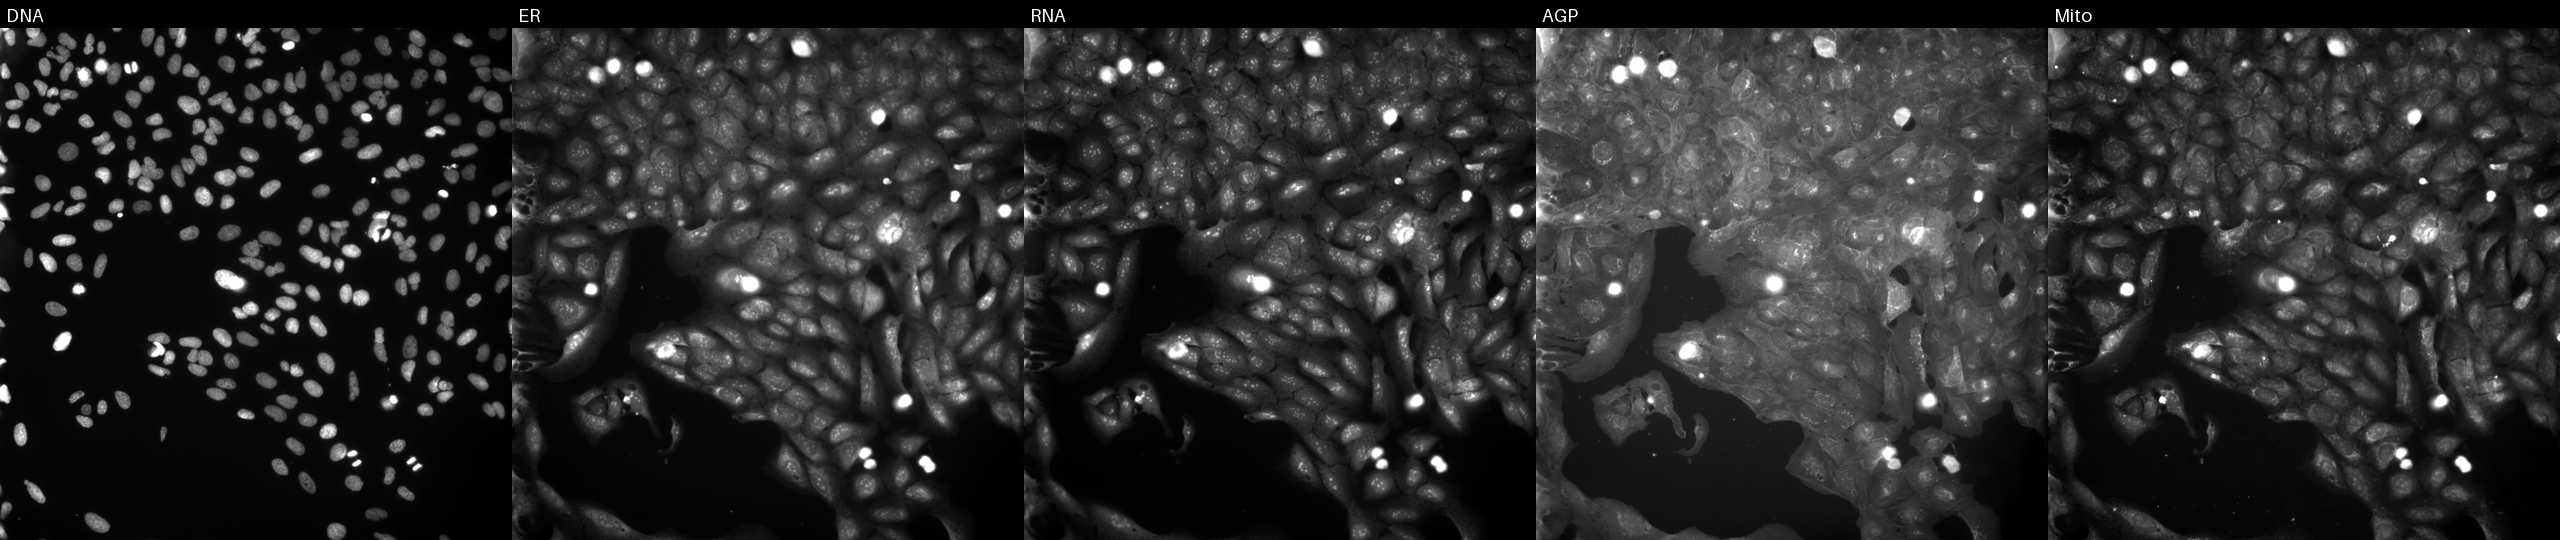
This image strip shows the five Cell Painting channels for a single field of U2OS cells exposed to a small-molecule compound (InChIKey ATOJVTPBGCURSN-UHFFFAOYSA-N). From left to right: Hoechst 33342, concanavalin A, SYTO 14, phalloidin and WGA, MitoTracker.